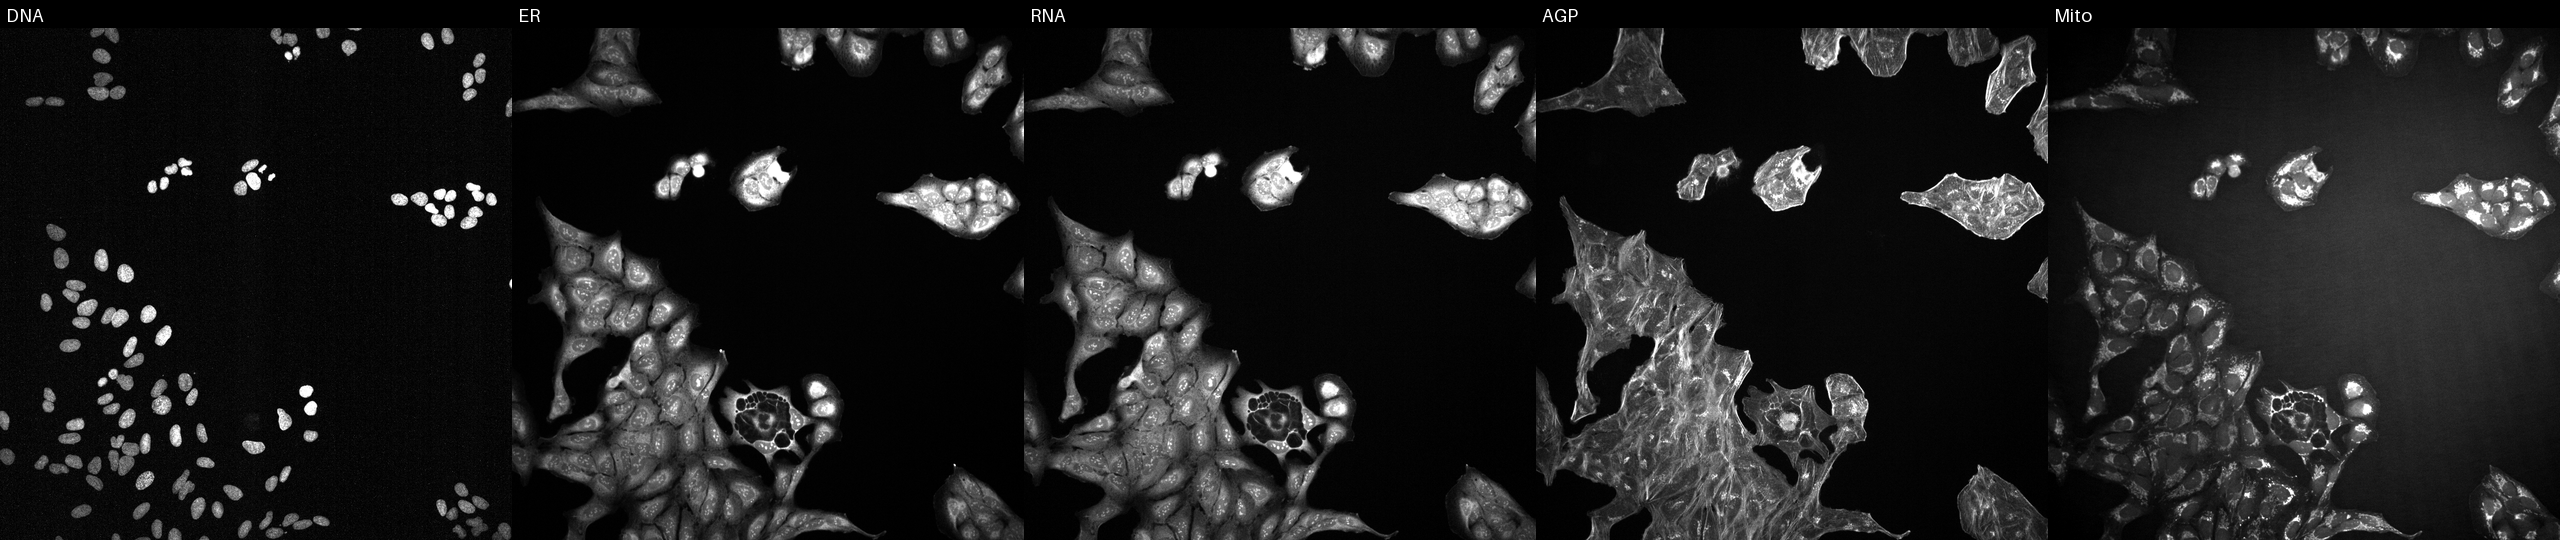
Channels (left→right): Hoechst 33342, concanavalin A, SYTO 14, phalloidin and WGA, MitoTracker. U2OS osteosarcoma cells treated with a small-molecule compound. Cell Painting assay, JUMP-CP dataset. Source 2, plate 1053599503, well B05.